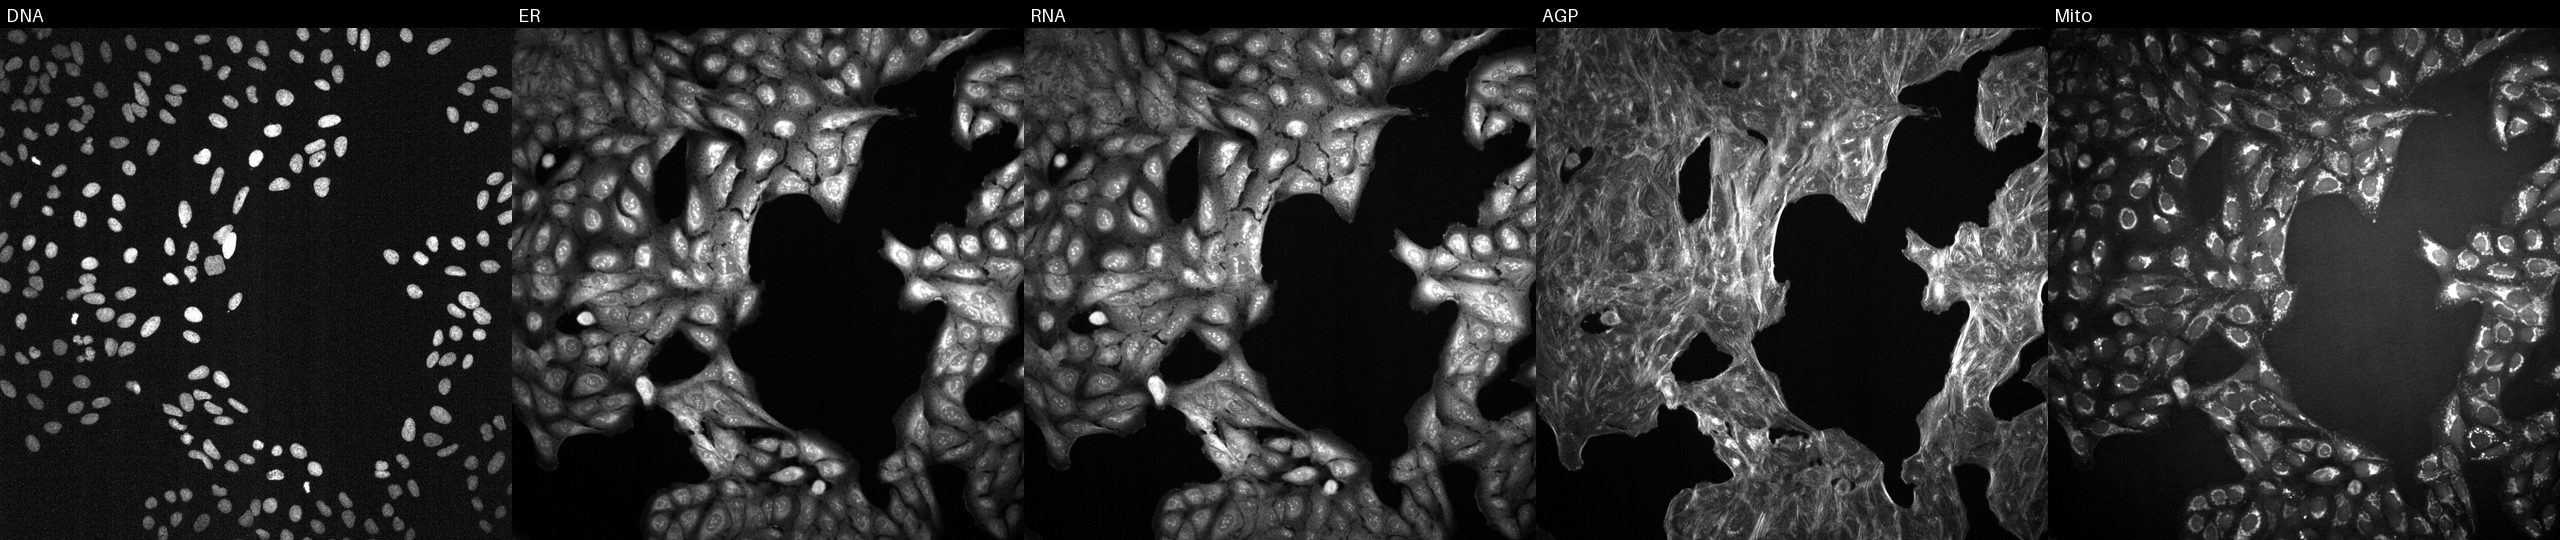
High-content fluorescence microscopy (Cell Painting). Cell line: U2OS. Perturbation: perturbed with a small-molecule compound (InChIKey GVJHHUAWPYXKBD-UHFFFAOYSA-N) [SMILES: Cc1c(C)c2c(c(C)c1O)CCC(C)(CCCC(C)CCCC(C)CCCC(C)C)O2]. From left to right: DNA (nuclei); ER (endoplasmic reticulum); RNA (nucleoli and cytoplasmic RNA); AGP (actin cytoskeleton, Golgi, and plasma membrane); Mito (mitochondria).